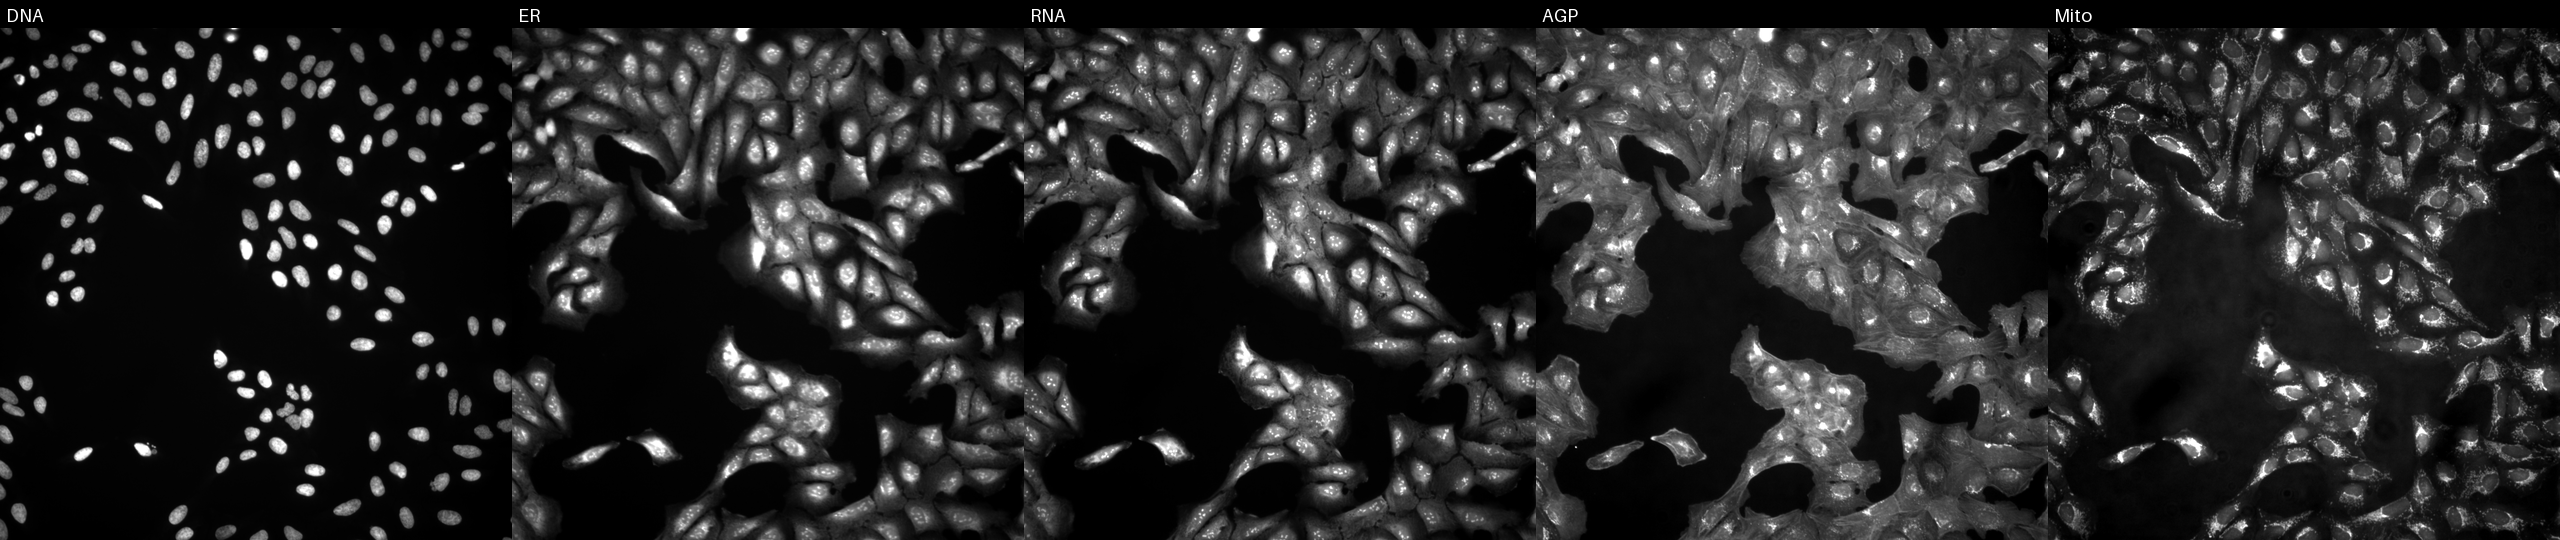
Five-channel Cell Painting image of U2OS cells in an empty control well (no perturbation) (JUMP id JCP2022_999999). From left to right: DNA (nuclei); ER (endoplasmic reticulum); RNA (nucleoli and cytoplasmic RNA); AGP (actin cytoskeleton, Golgi, and plasma membrane); Mito (mitochondria).